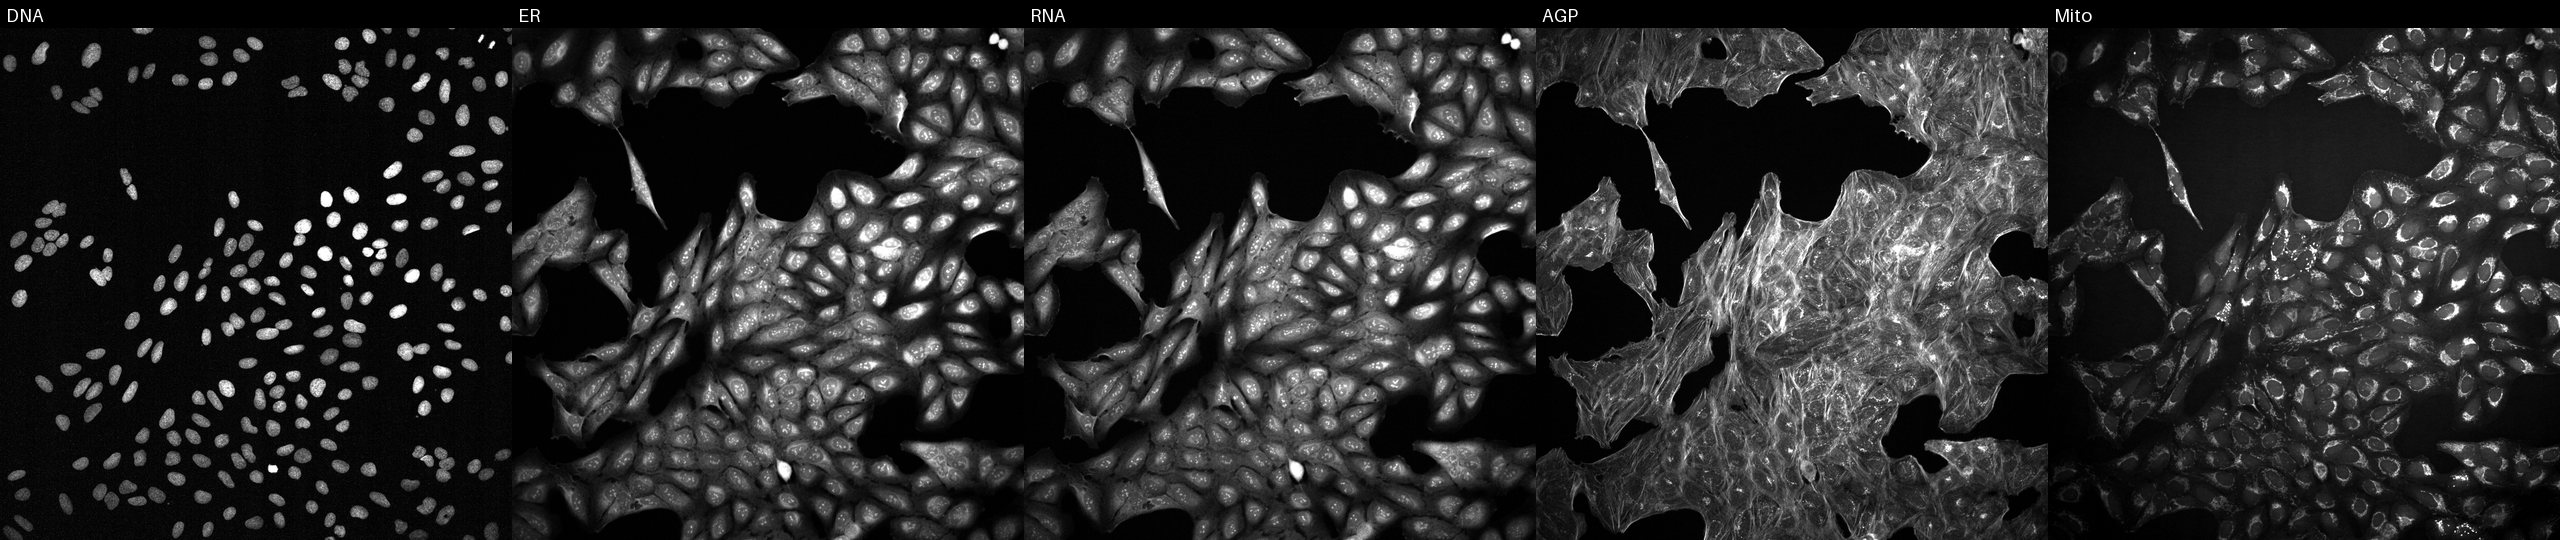
This image strip shows the five Cell Painting channels for a single field of U2OS cells treated with DMSO vehicle only (negative control). The five panels, left to right, show DNA, ER, RNA, AGP, and Mito.